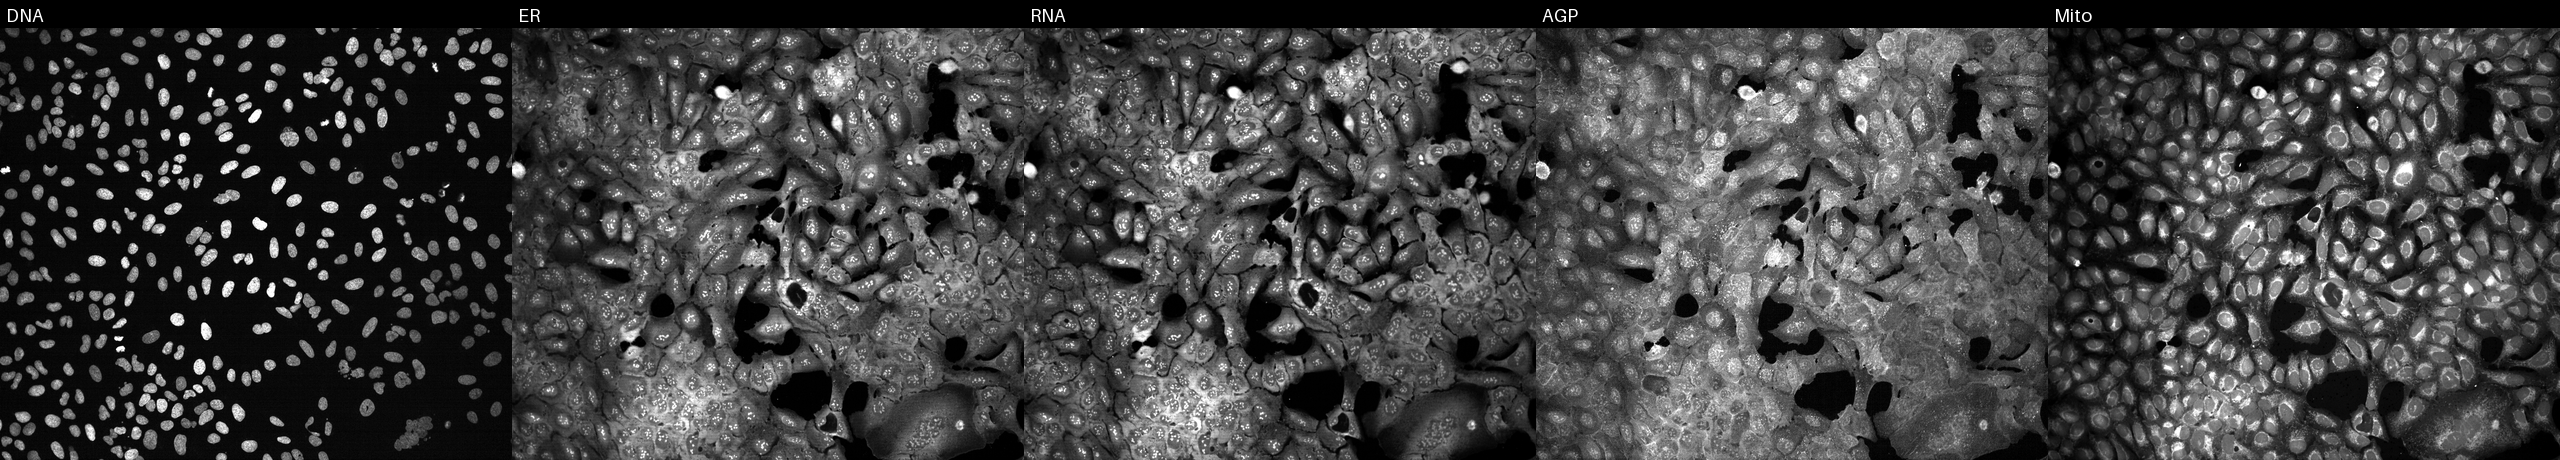
Panels show, left to right, DNA, ER, RNA, AGP, and Mito. U2OS osteosarcoma cells CRISPR-edited to disrupt GLUD1. Cell Painting assay, JUMP-CP dataset.